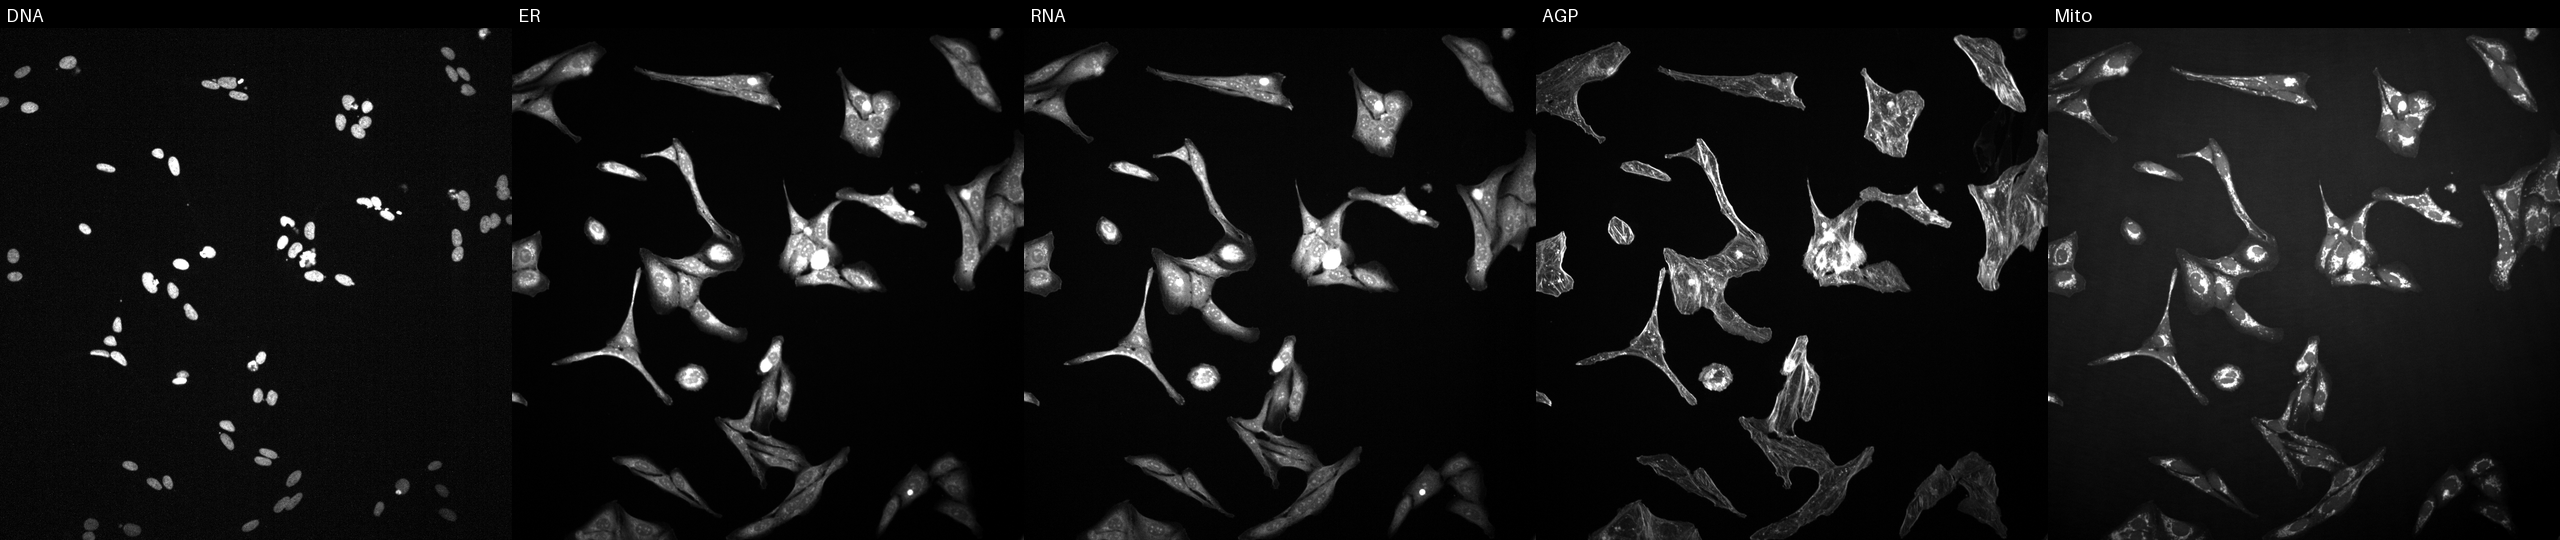
Five-channel Cell Painting image of U2OS cells treated with a small-molecule compound. From left to right: DNA (nuclei); ER (endoplasmic reticulum); RNA (nucleoli and cytoplasmic RNA); AGP (actin cytoskeleton, Golgi, and plasma membrane); Mito (mitochondria).